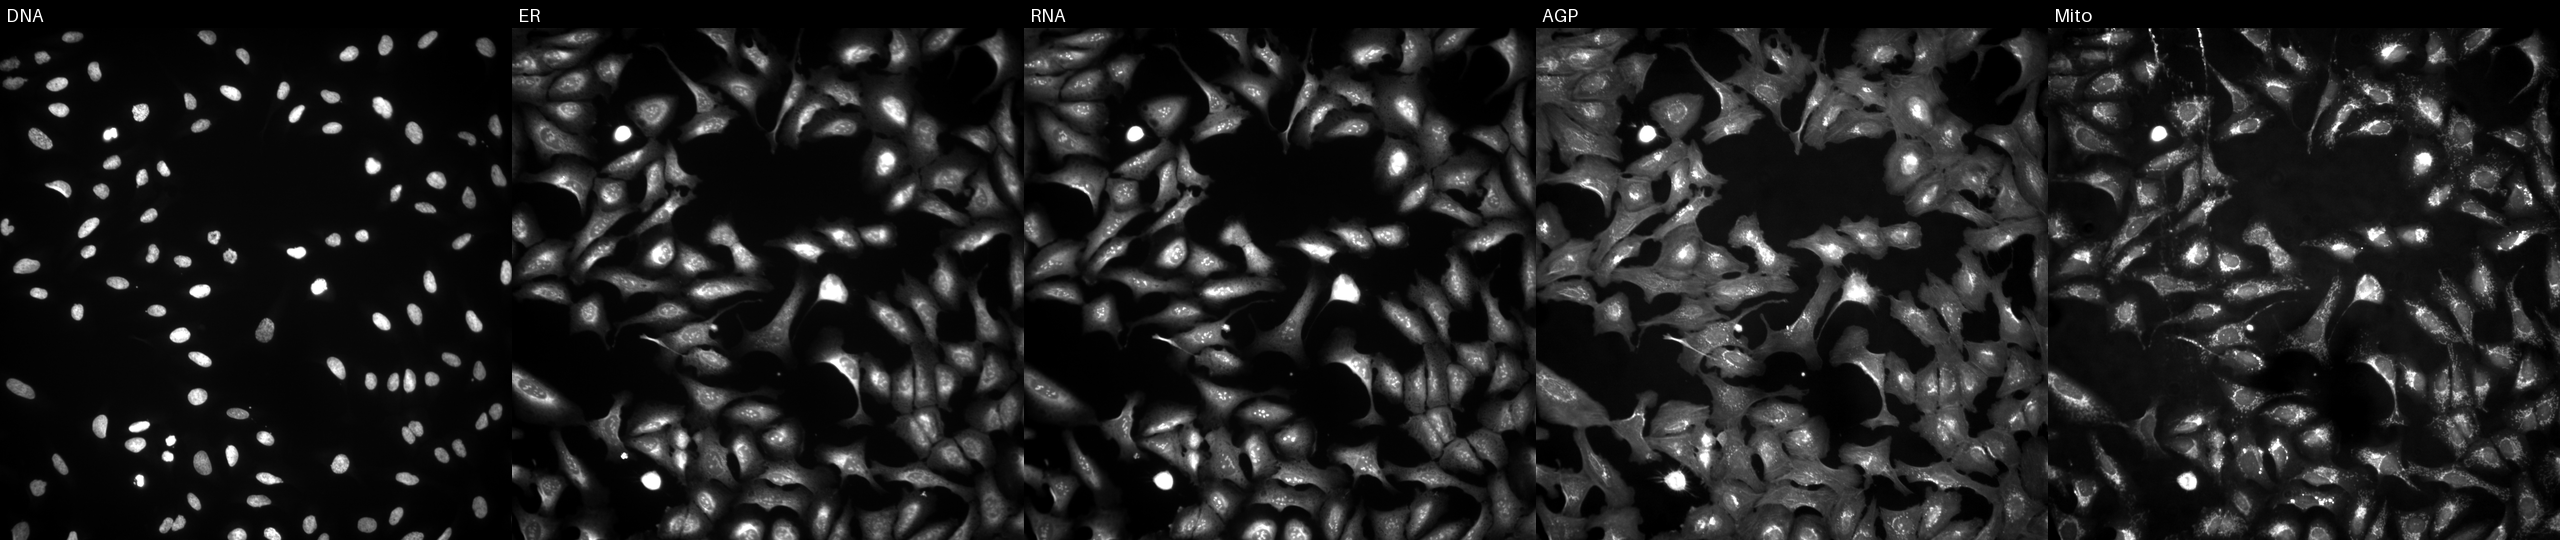
The five panels, left to right, show DNA, ER, RNA, AGP, and Mito. U2OS osteosarcoma cells with TMEM220 overexpressed (ORF). Cell Painting assay, JUMP-CP dataset.